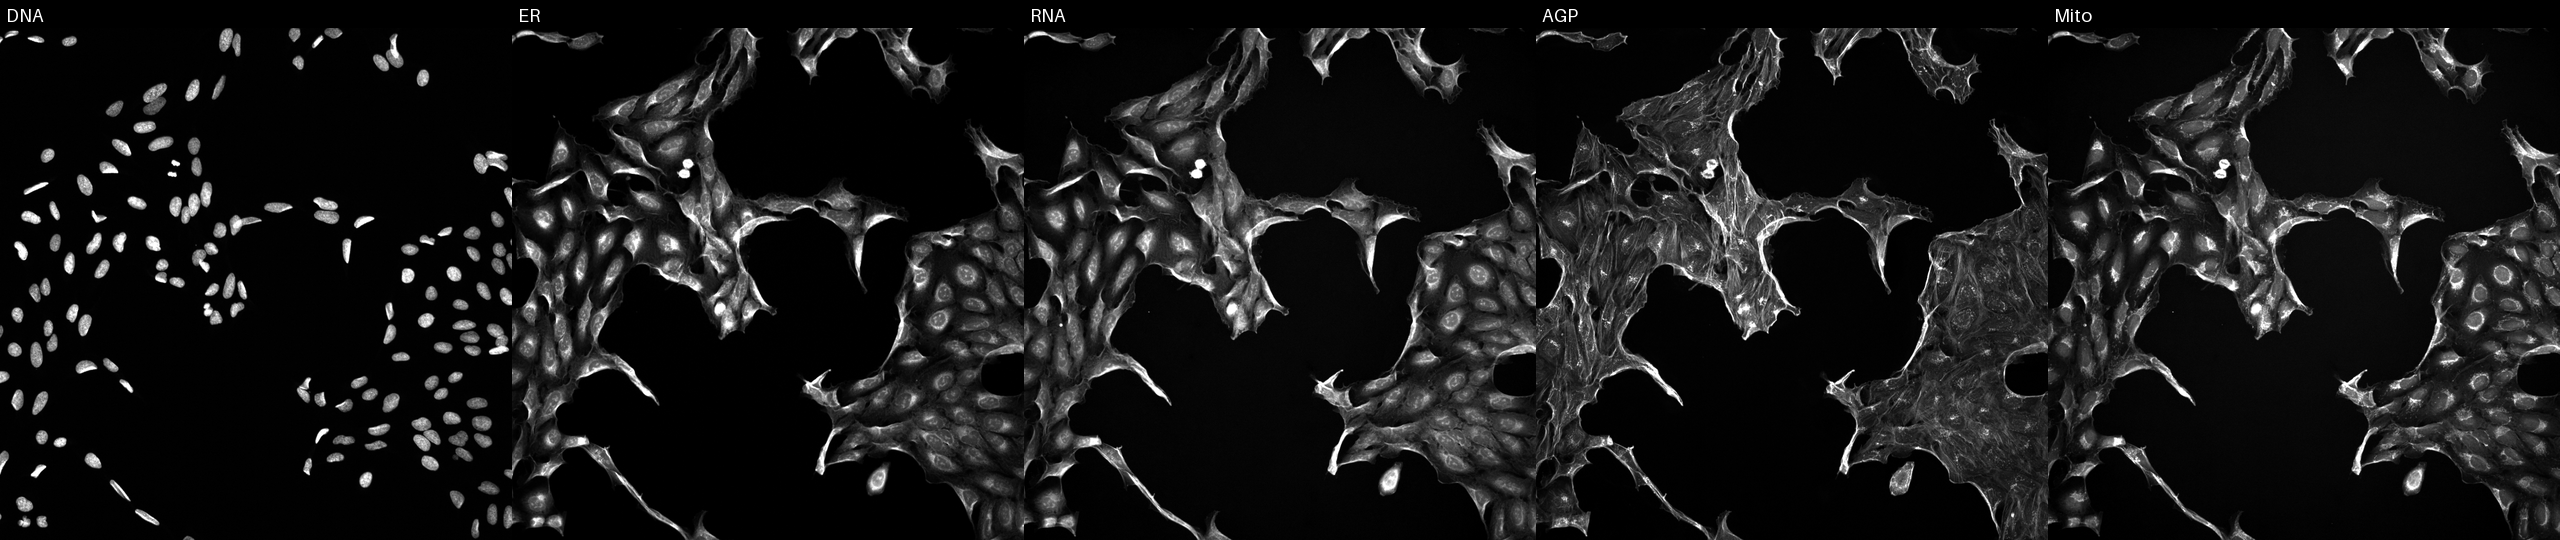
From left to right: DNA (nuclei); ER (endoplasmic reticulum); RNA (nucleoli and cytoplasmic RNA); AGP (actin cytoskeleton, Golgi, and plasma membrane); Mito (mitochondria). U2OS osteosarcoma cells exposed to a small-molecule compound (InChIKey IIQUYGWWHIHOCF-UHFFFAOYSA-N) (JUMP id JCP2022_035296). Cell Painting assay, JUMP-CP dataset.